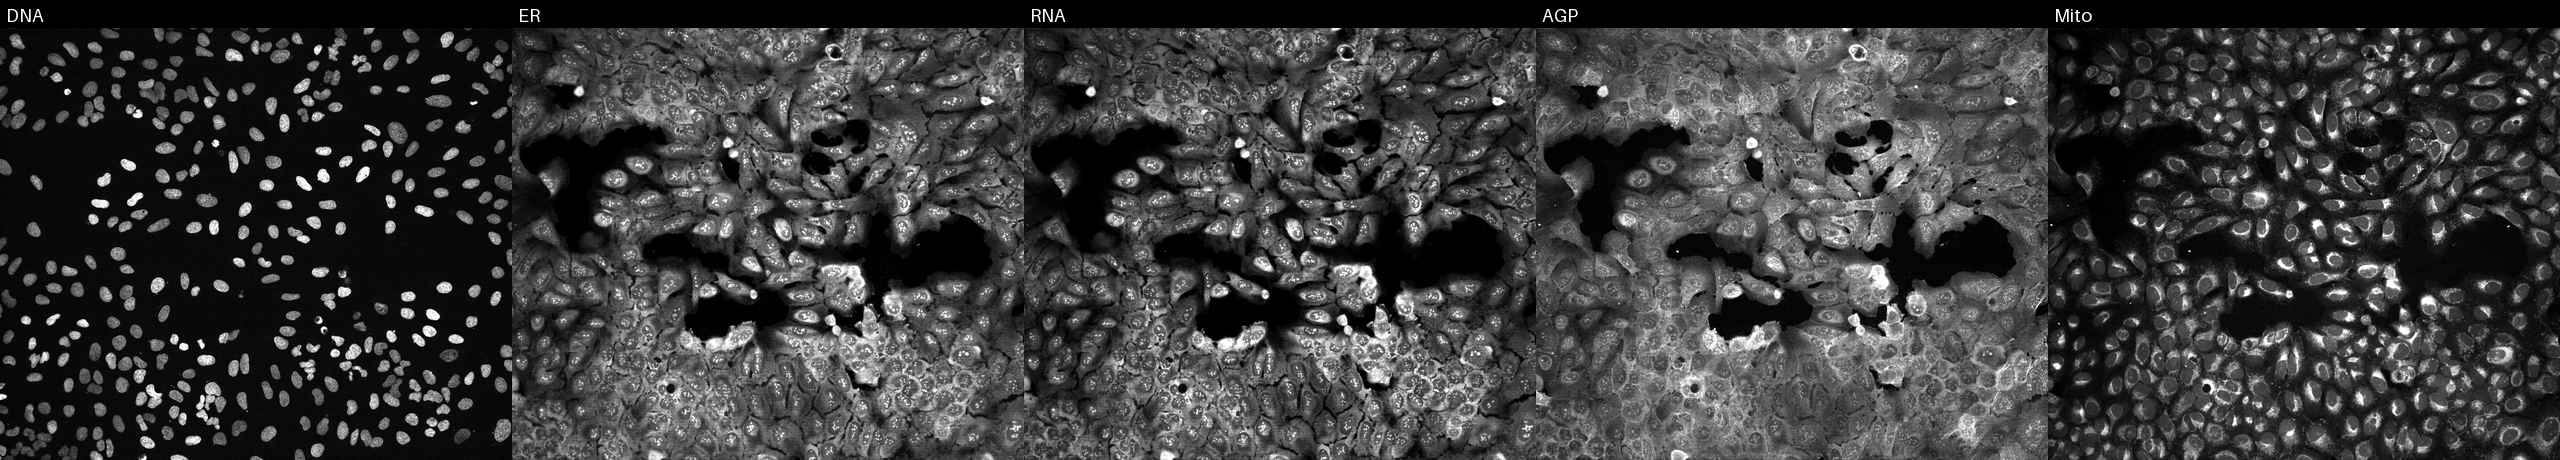
This image strip shows the five Cell Painting channels for a single field of U2OS cells following CRISPR knockout of ATP8B4. Channels (left→right): DNA (nuclei); ER (endoplasmic reticulum); RNA (nucleoli and cytoplasmic RNA); AGP (actin cytoskeleton, Golgi, and plasma membrane); Mito (mitochondria).